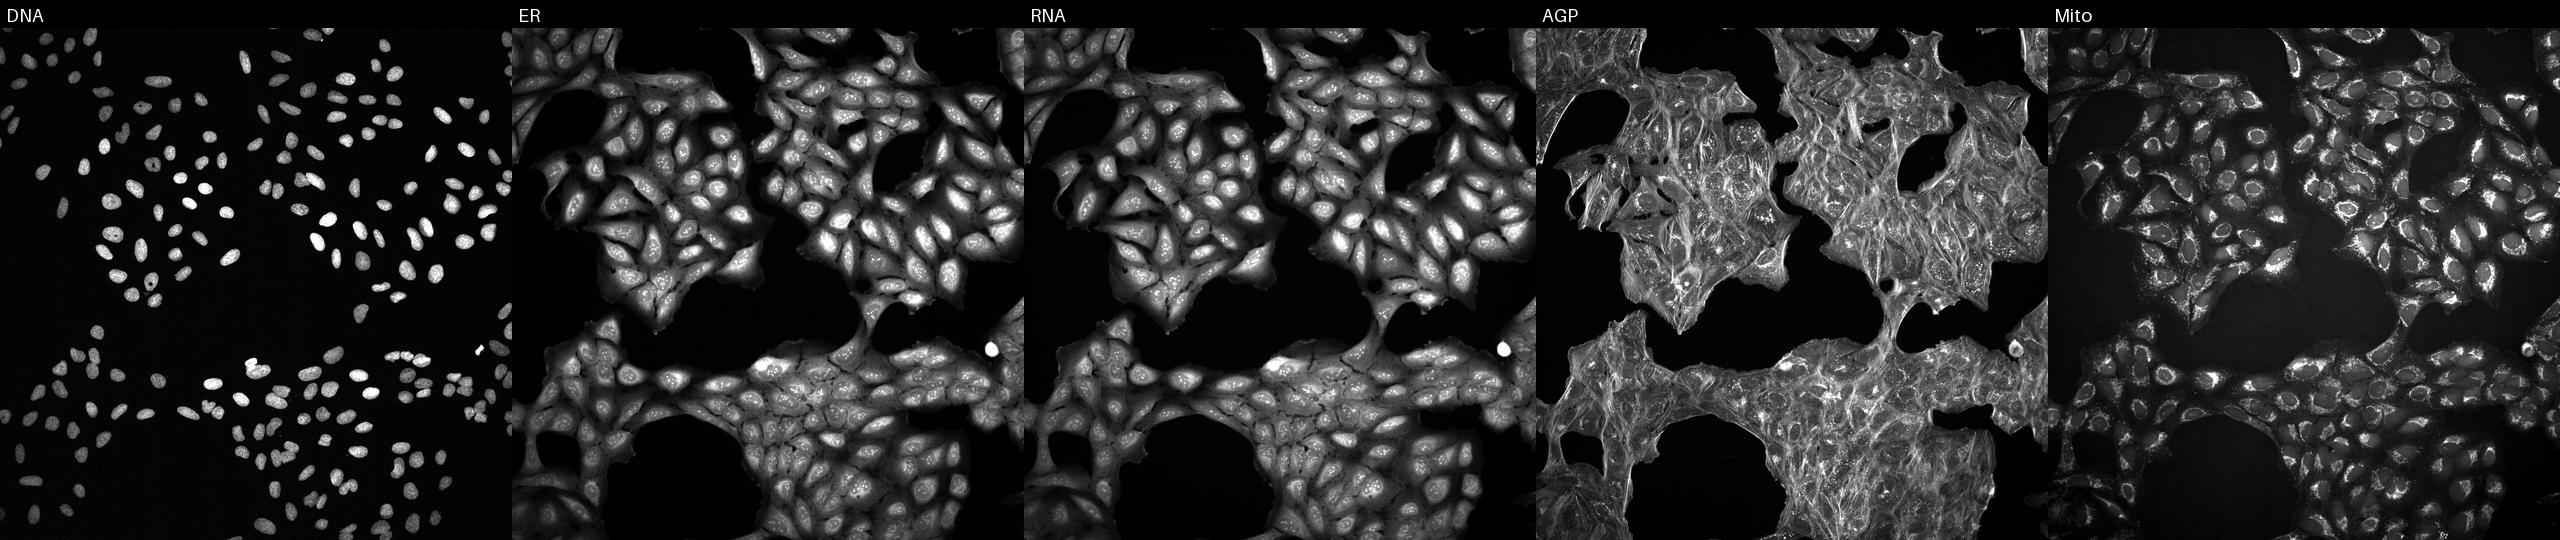
From left to right: DNA, ER, RNA, AGP, and Mito. U2OS osteosarcoma cells perturbed with a small-molecule compound (InChIKey ZTVXGIPFQCMIFT-UHFFFAOYSA-N) [SMILES: CC(=O)c1nn(-c2ccc(OC(F)(F)F)cc2)[nH]c1=Nc1cccc2ncccc12]. Cell Painting assay, JUMP-CP dataset.